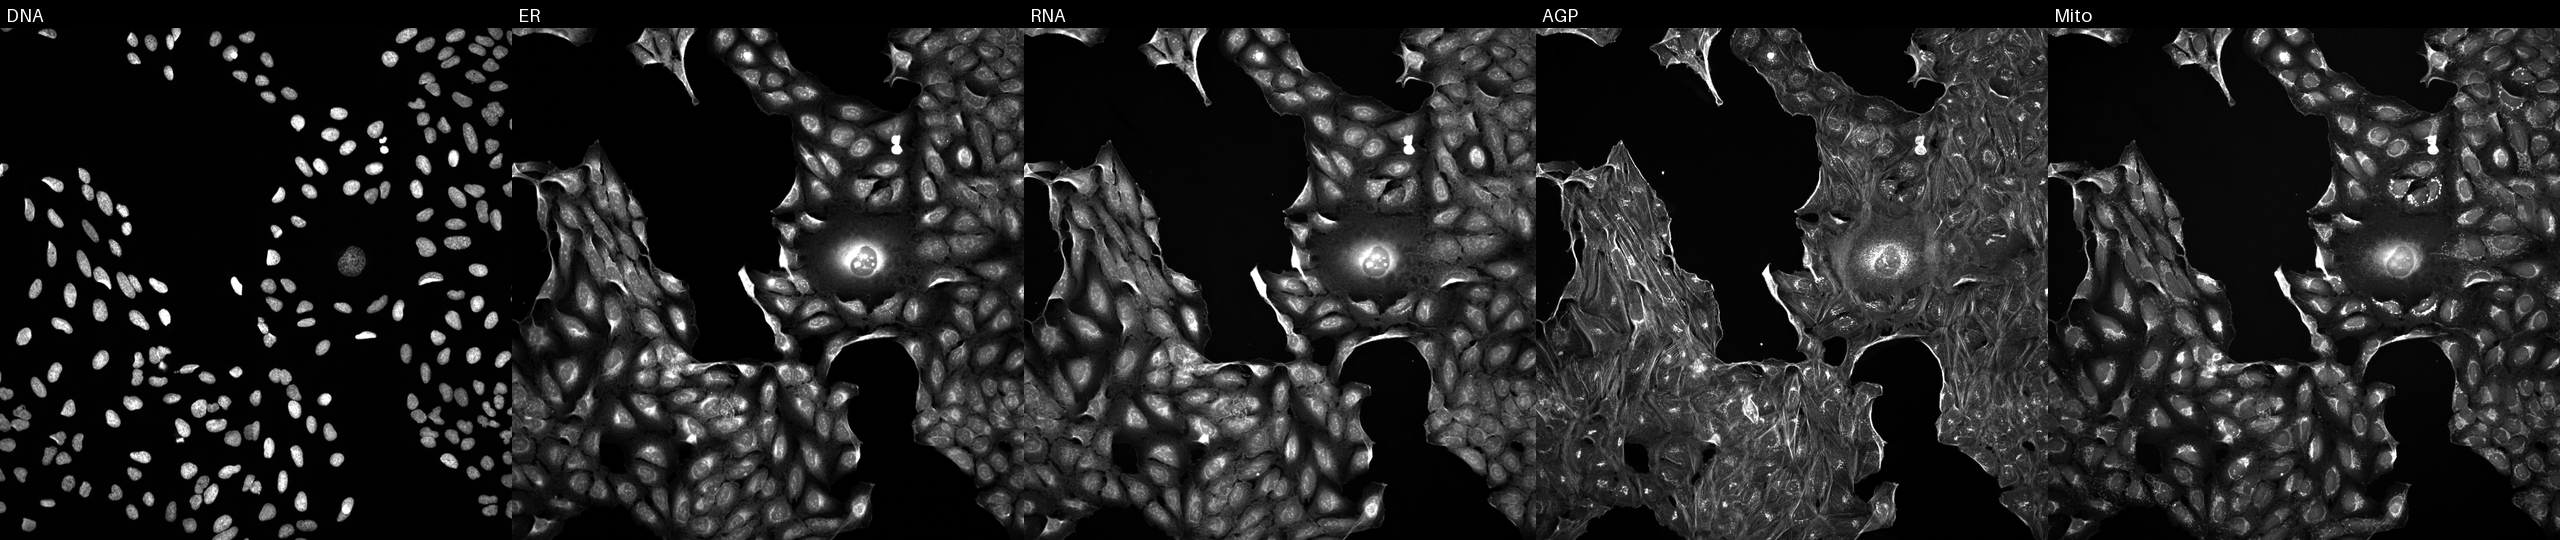
JUMP Cell Painting — TARGET2 plate. U2OS cells treated with a small-molecule compound. Channels (left→right): Hoechst 33342, concanavalin A, SYTO 14, phalloidin and WGA, MitoTracker.